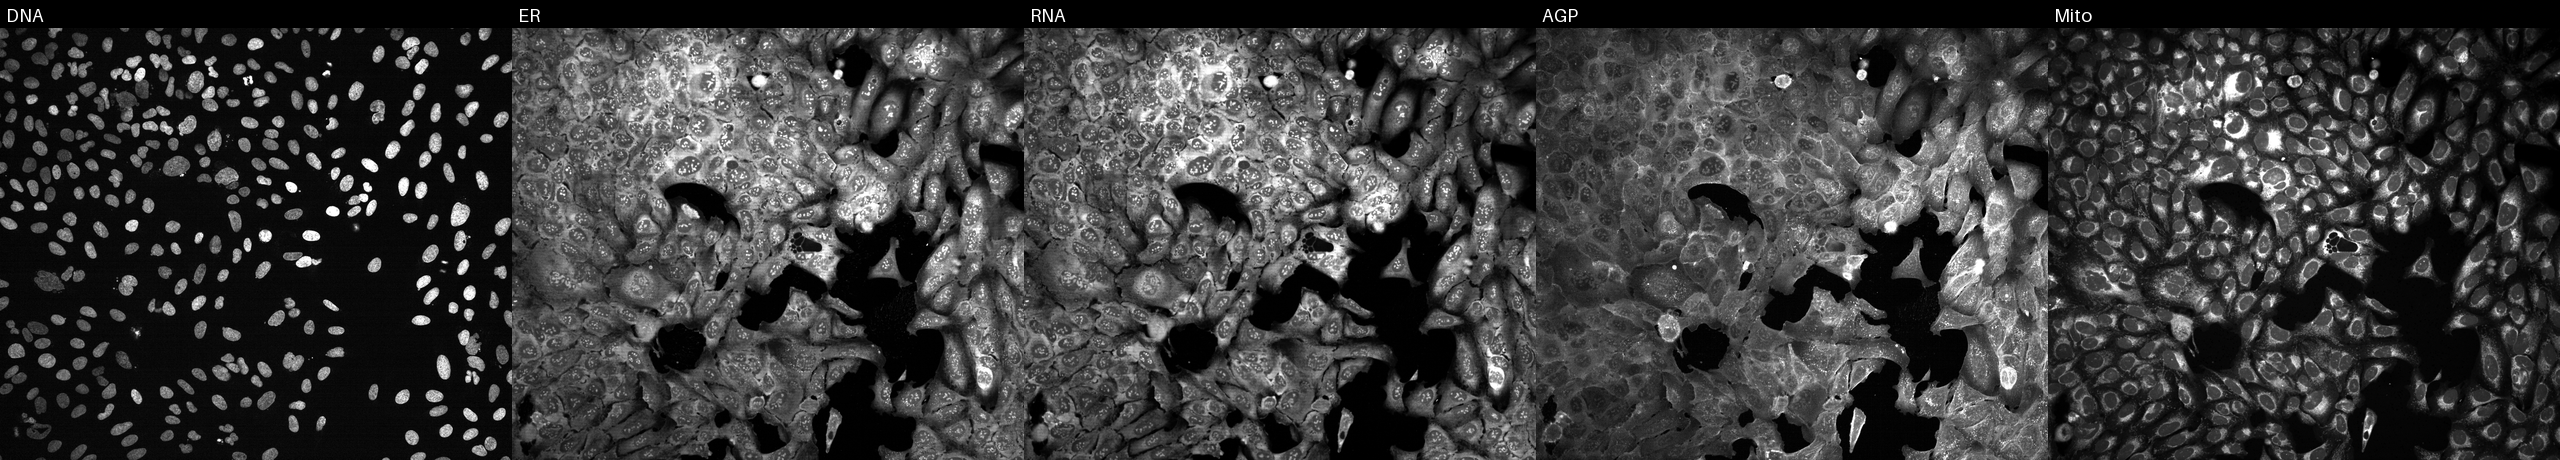
This image strip shows the five Cell Painting channels for a single field of U2OS cells CRISPR-edited to disrupt ADAMTS10. Panels show, left to right, DNA, ER, RNA, AGP, and Mito.